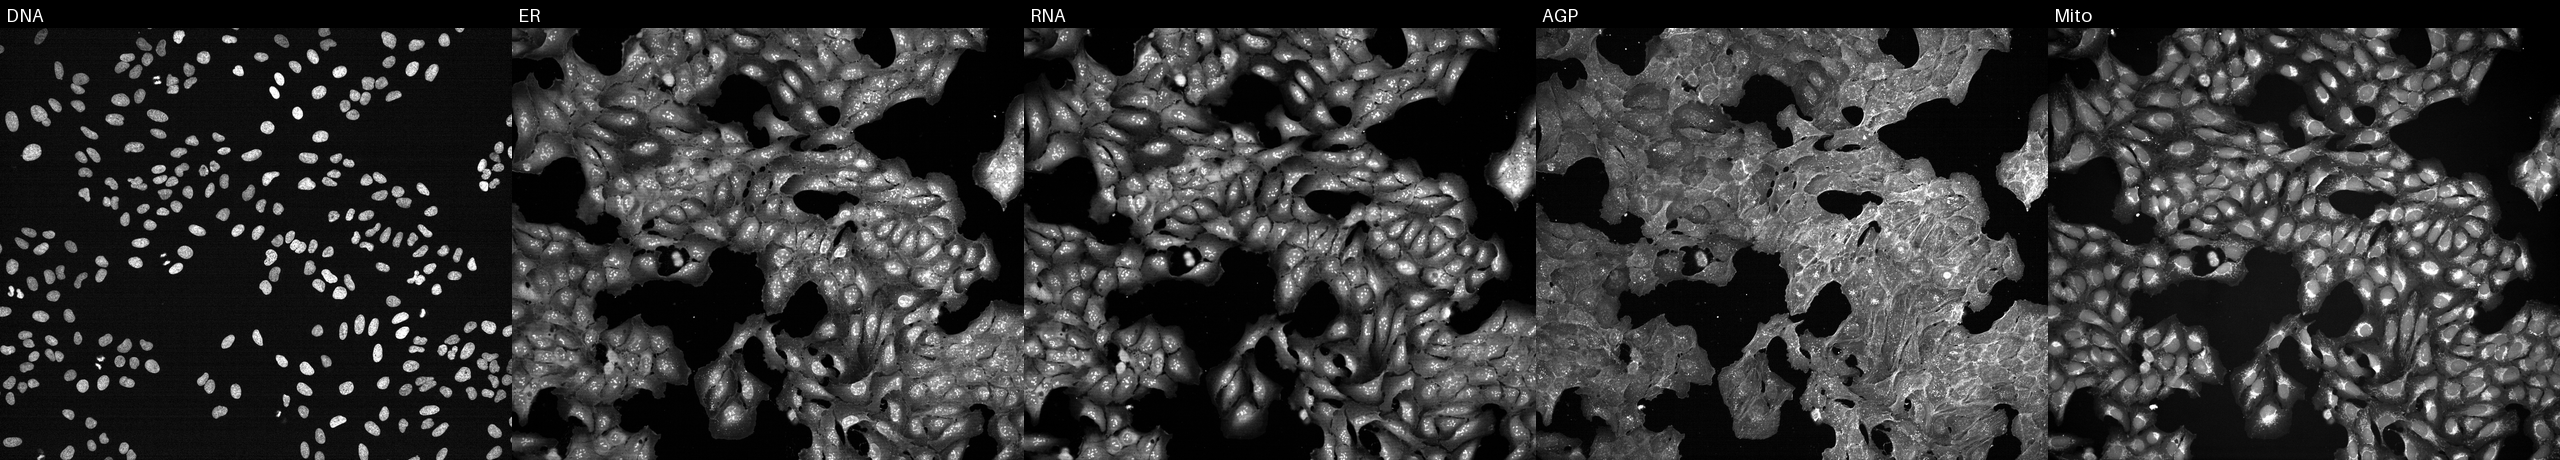
Panels show, left to right, Hoechst 33342, concanavalin A, SYTO 14, phalloidin and WGA, MitoTracker. U2OS osteosarcoma cells perturbed with a small-molecule compound (InChIKey PYEFPDQFAZNXLI-UHFFFAOYSA-N) (JUMP id JCP2022_071733). Cell Painting assay, JUMP-CP dataset. Source 7, plate CP2-SC1-25, well J11.